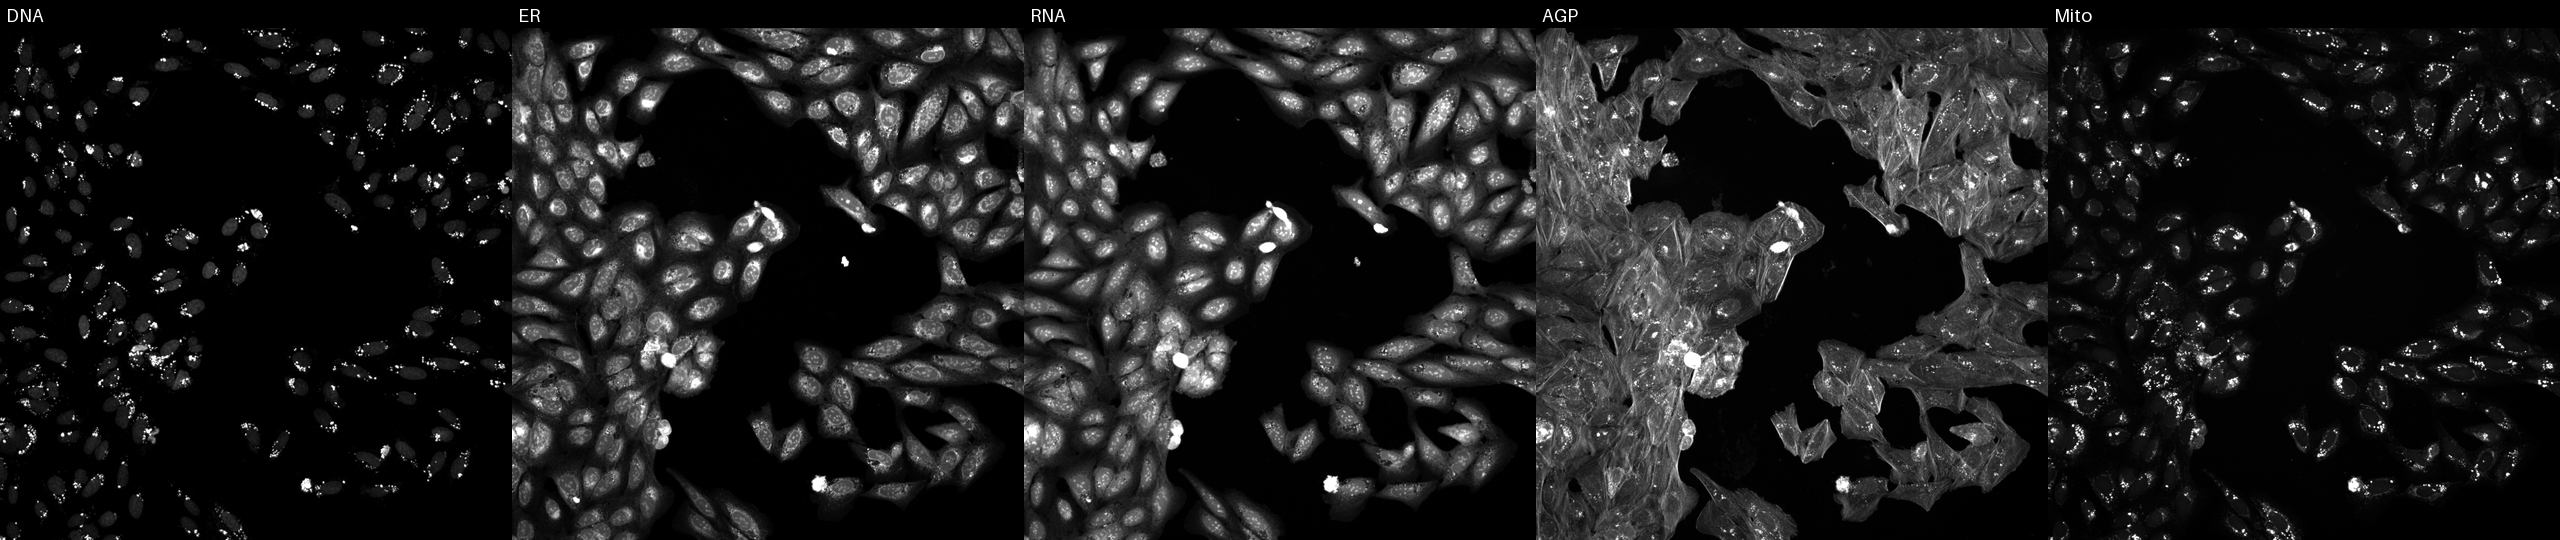
The five panels, left to right, show DNA, ER, RNA, AGP, and Mito. U2OS osteosarcoma cells perturbed with a small-molecule compound [SMILES: O=C(Nc1ccc(Cl)cc1)c1ccc(-c2nc3ccccc3s2)s1]. Cell Painting assay, JUMP-CP dataset. Source 6, plate 110000293083, well J10.